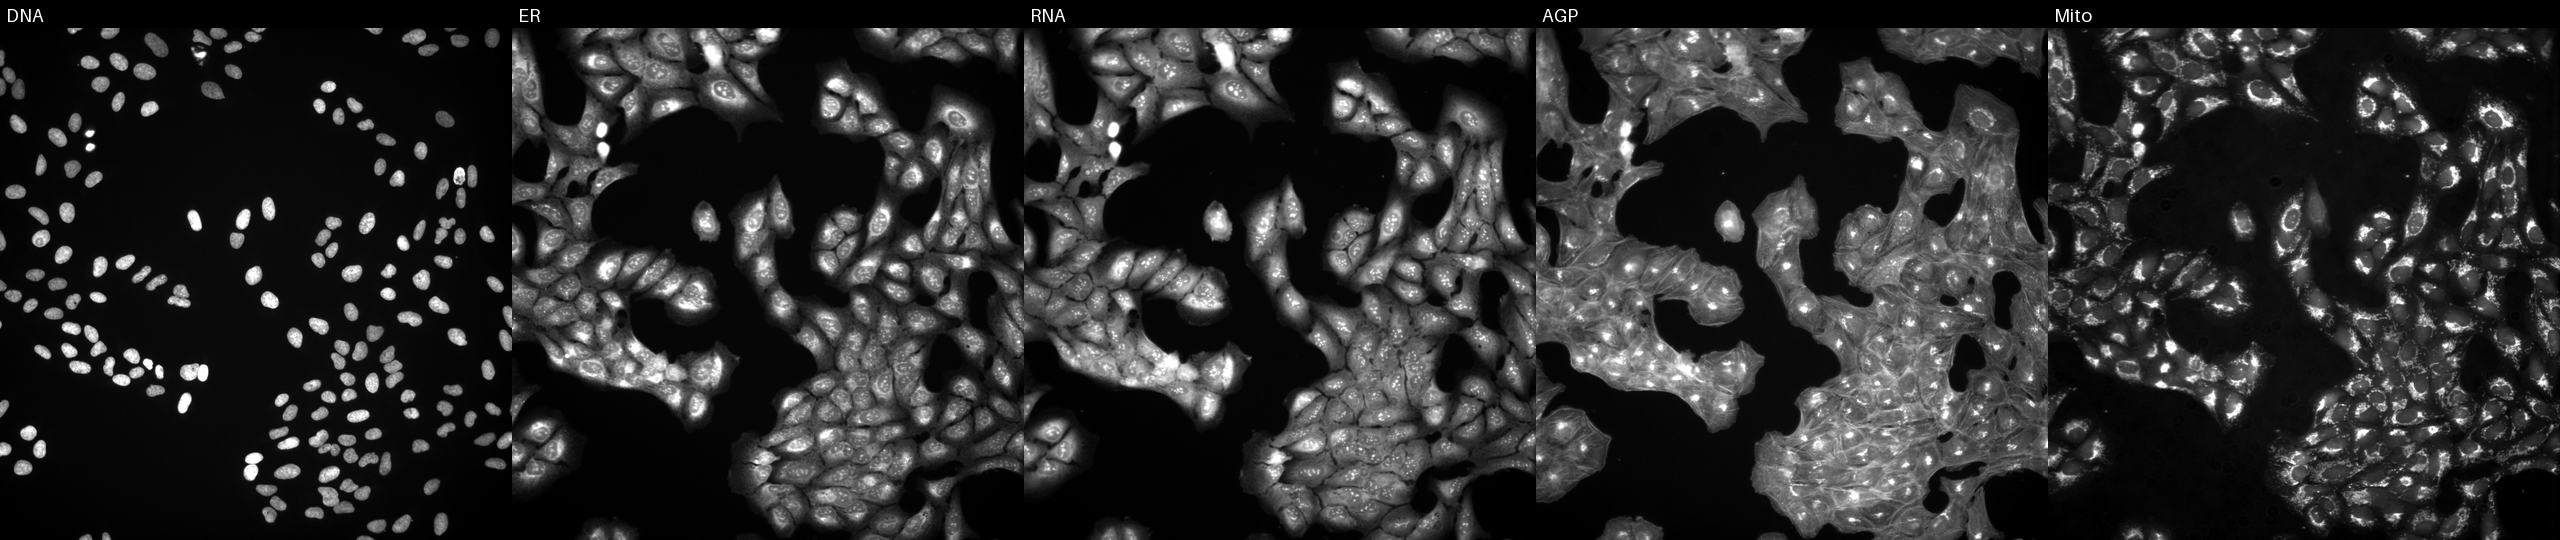
JUMP Cell Painting — COMPOUND plate. U2OS cells exposed to DMSO alone as a negative control (JUMP id JCP2022_033924). The five panels, left to right, show DNA (nuclei); ER (endoplasmic reticulum); RNA (nucleoli and cytoplasmic RNA); AGP (actin cytoskeleton, Golgi, and plasma membrane); Mito (mitochondria).